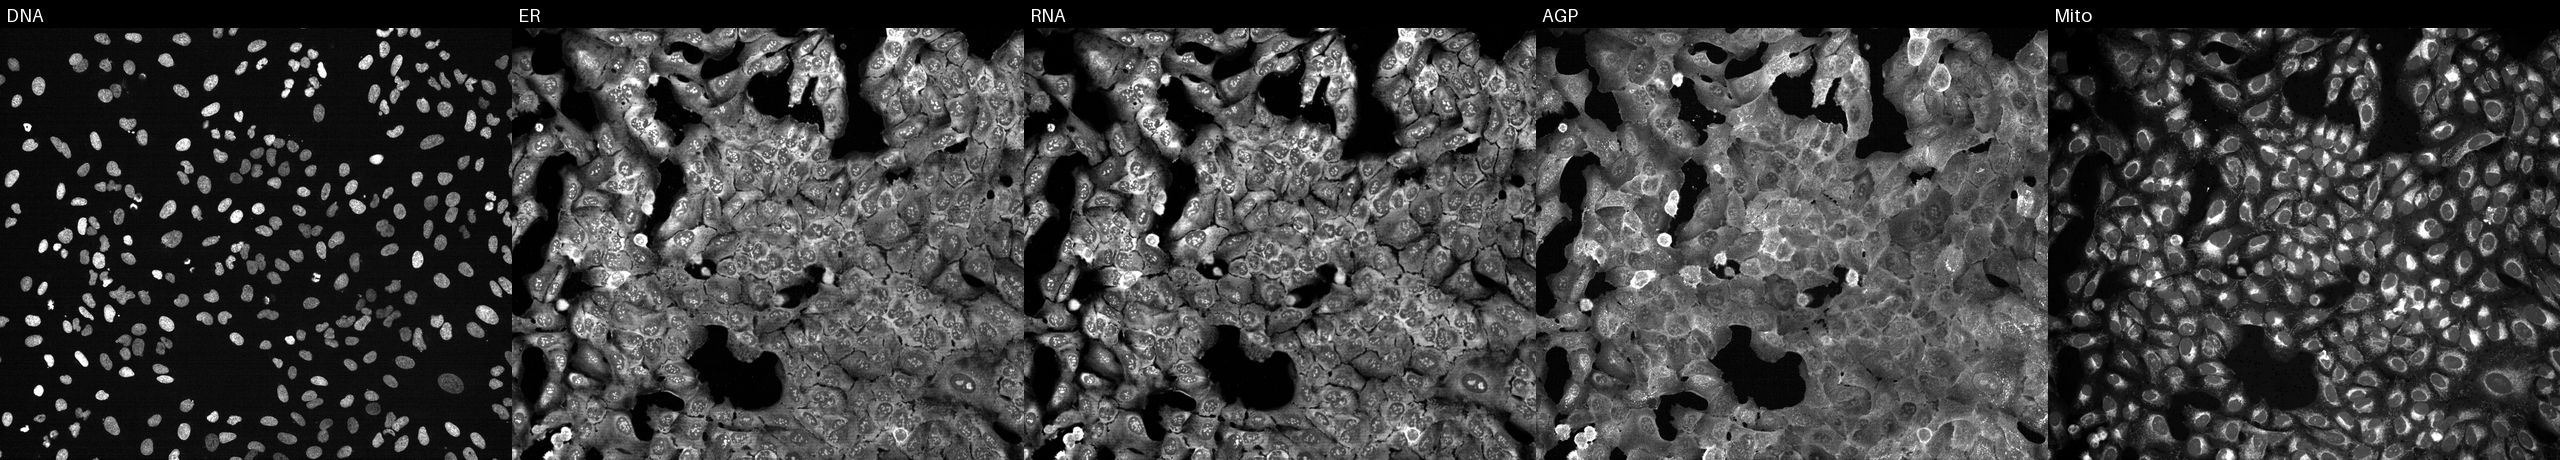
High-content fluorescence microscopy (Cell Painting). Cell line: U2OS. Perturbation: following CRISPR knockout of PLA2G4C (JUMP id JCP2022_805226). From left to right: DNA, ER, RNA, AGP, and Mito.